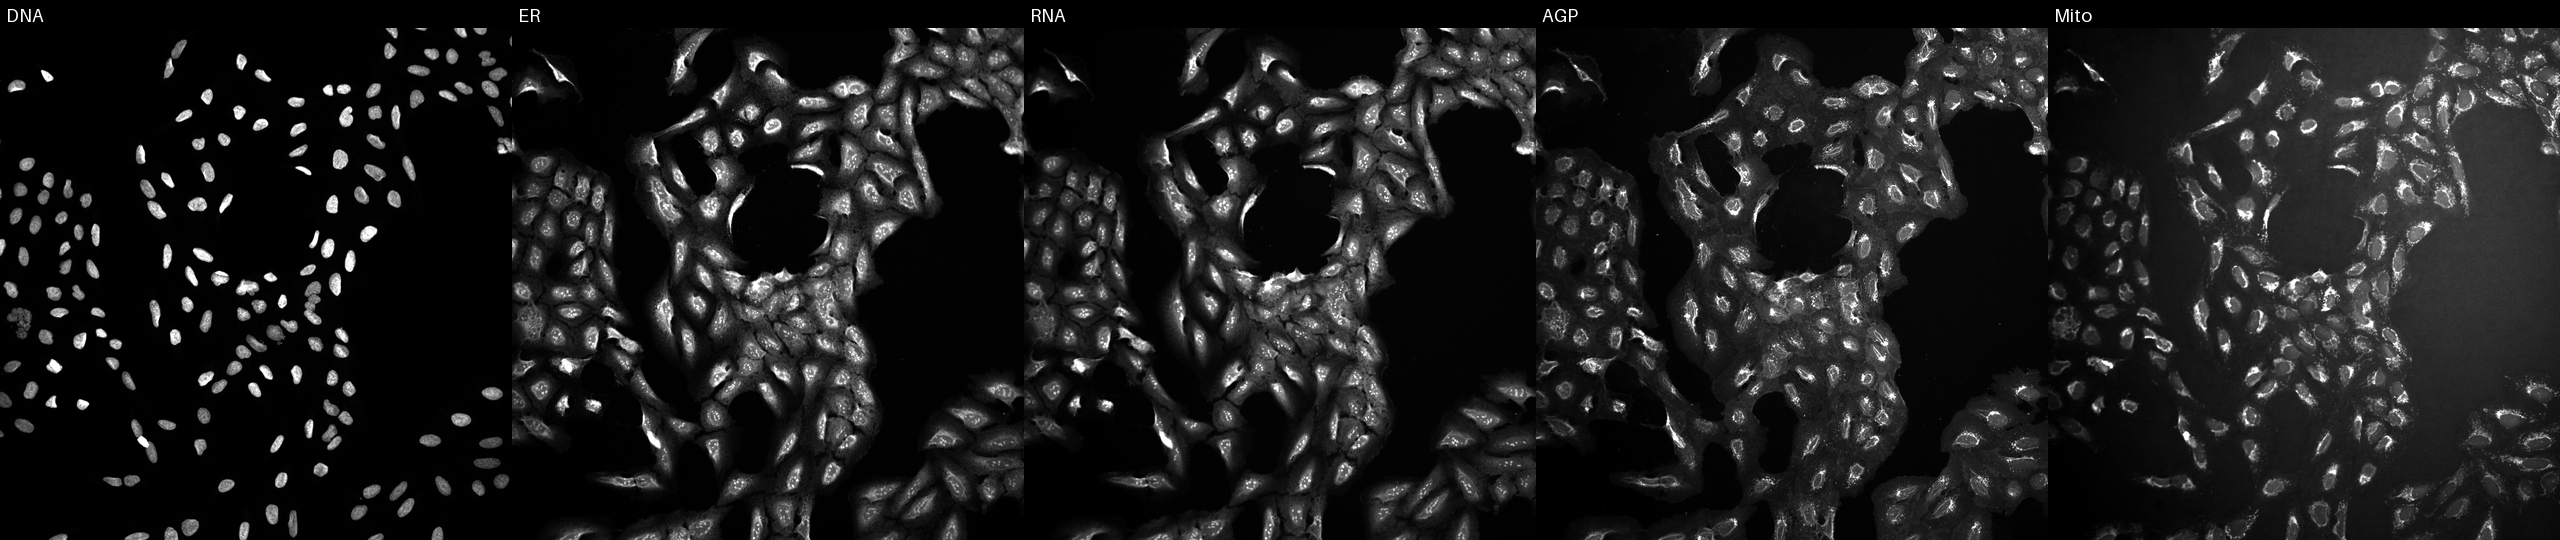
JUMP Cell Painting — TARGET2 plate. U2OS cells exposed to a small-molecule compound. From left to right: DNA, ER, RNA, AGP, and Mito.